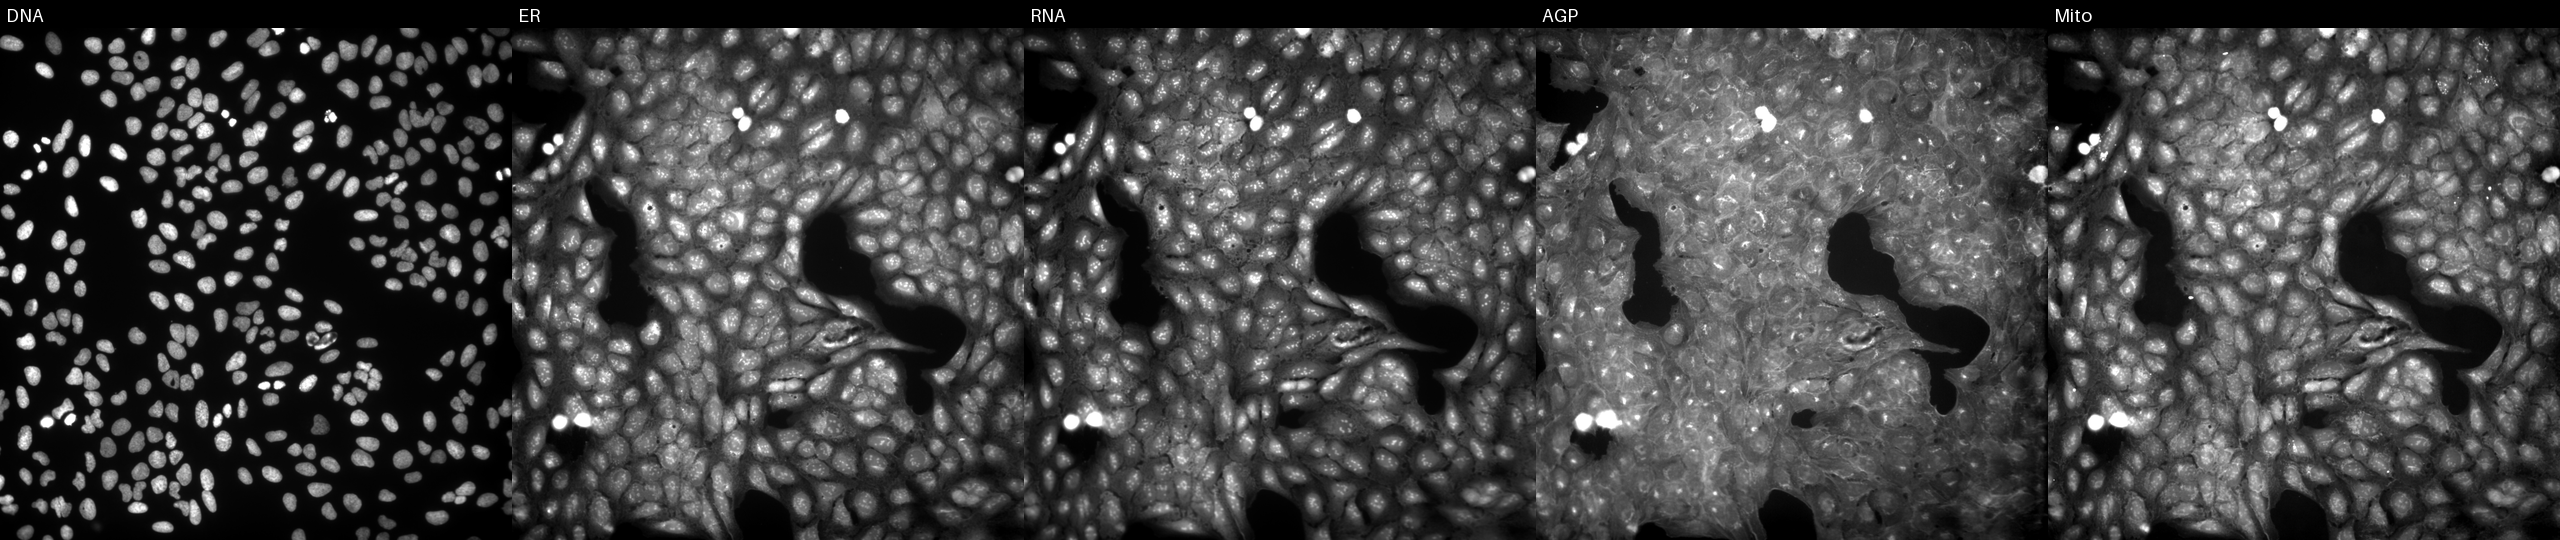
High-content fluorescence microscopy (Cell Painting). Cell line: U2OS. Perturbation: perturbed with a small-molecule compound [SMILES: Cc1ccc(C(=O)N=c2c(C(=O)N3CCOCC3)c[nH]n2-c2ccccc2)cc1]. Channels (left→right): DNA (nuclei); ER (endoplasmic reticulum); RNA (nucleoli and cytoplasmic RNA); AGP (actin cytoskeleton, Golgi, and plasma membrane); Mito (mitochondria).